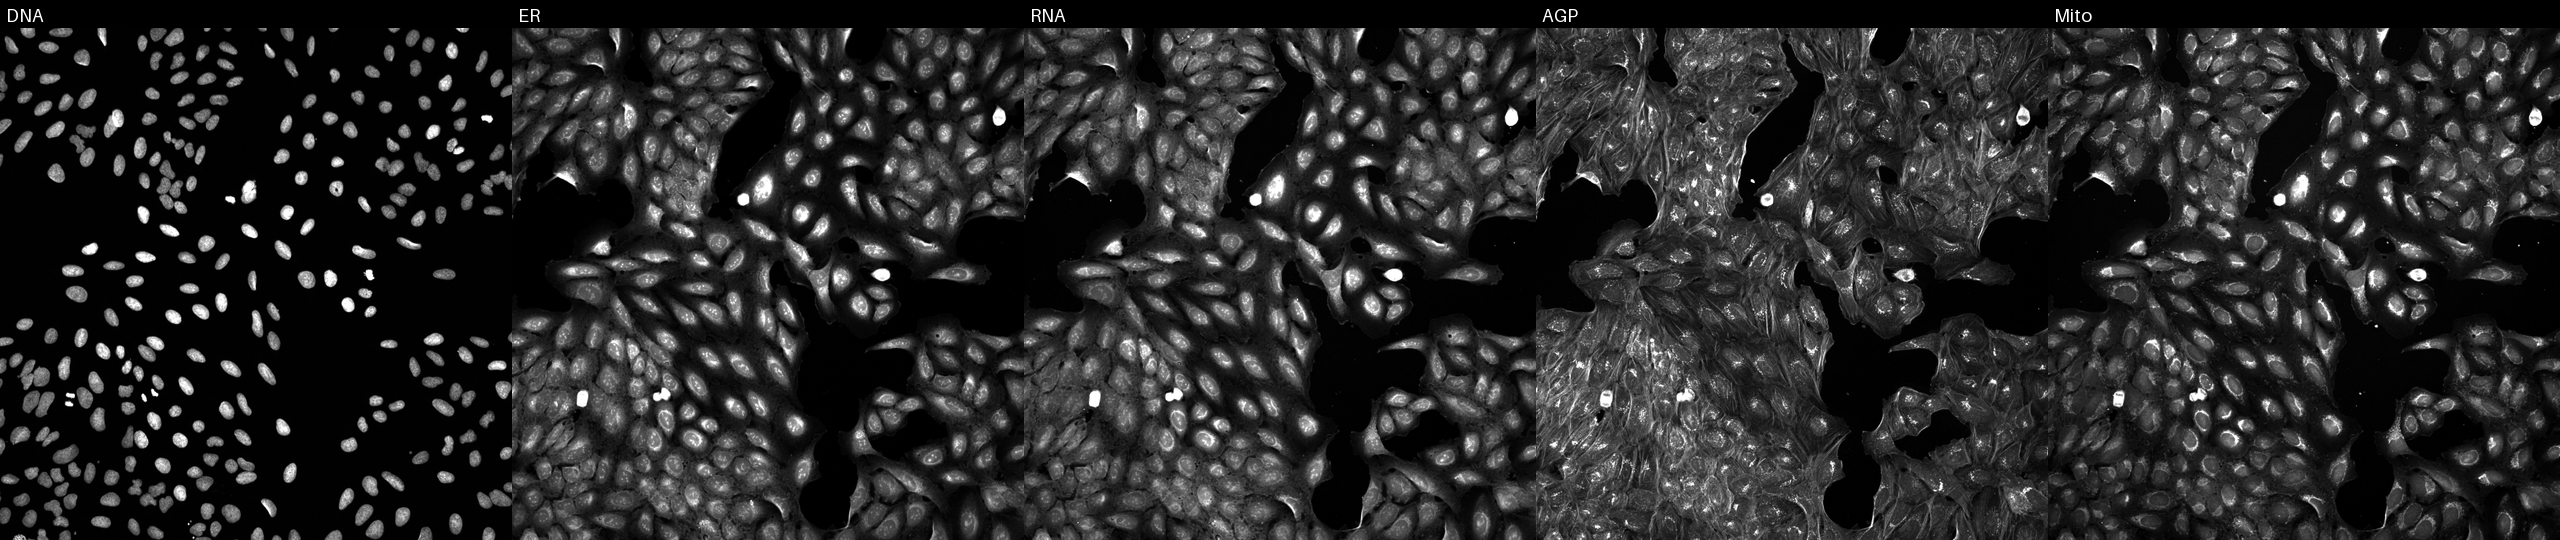
Five-channel Cell Painting image of U2OS cells exposed to a small-molecule compound. The five panels, left to right, show DNA, ER, RNA, AGP, and Mito. Source 5, plate APTJUM106, well C10.